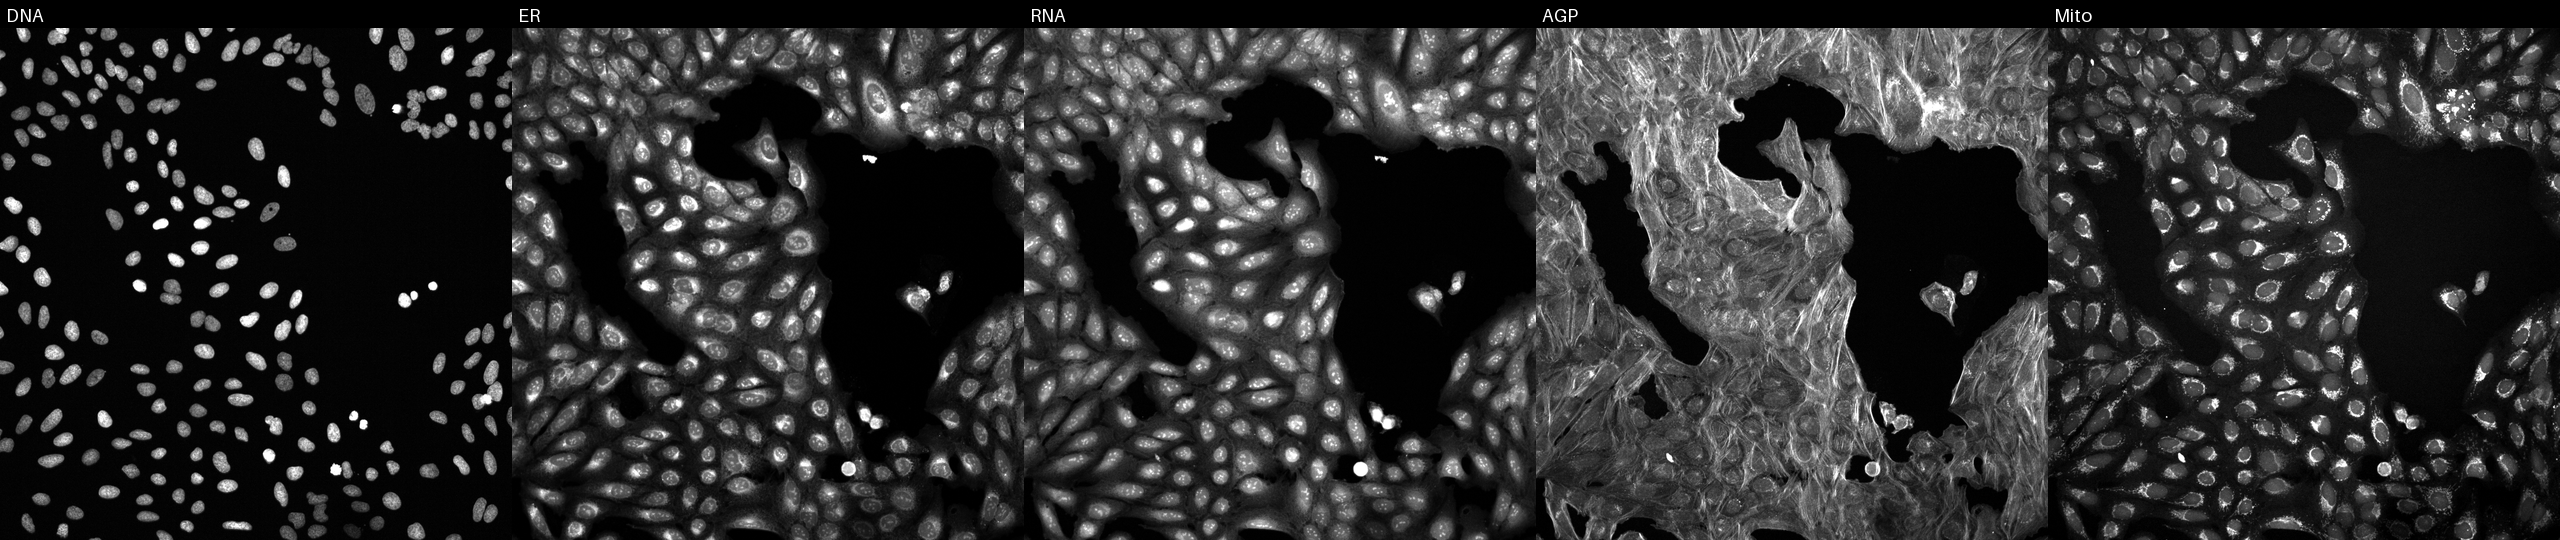
Five-channel Cell Painting image of U2OS cells treated with a small-molecule compound (InChIKey HXXXDNQZUDUTGY-UHFFFAOYSA-N) [SMILES: COc1ccc(OC)c(-c2cc(C(=O)N3CCc4ccccc4C3)no2)c1]. The five panels, left to right, show DNA, ER, RNA, AGP, and Mito. Source 6, plate 110000293082, well P04.